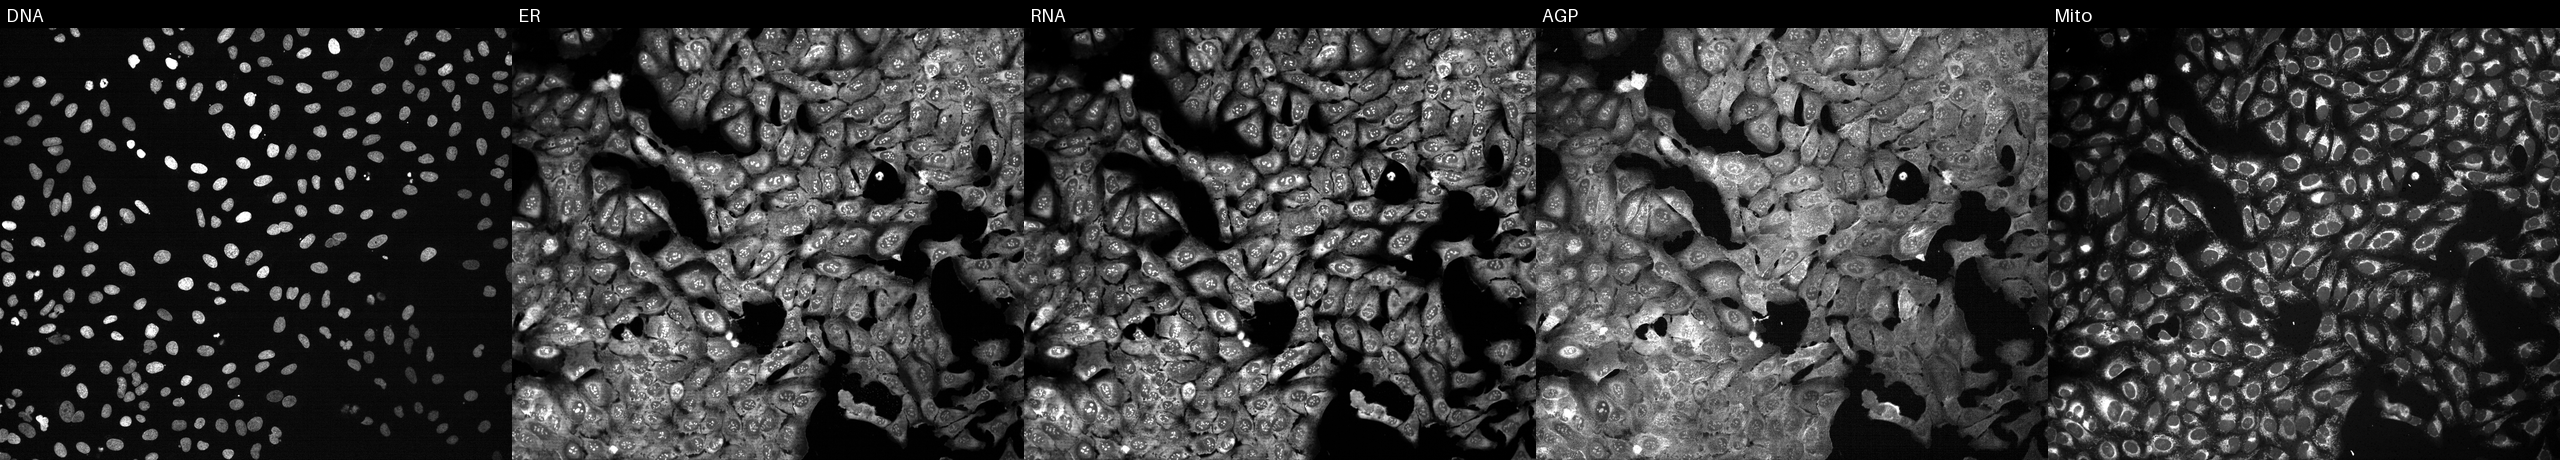
Five-channel Cell Painting image of U2OS cells CRISPR-edited to disrupt KIFAP3 (JUMP id JCP2022_803689). Channels (left→right): Hoechst 33342, concanavalin A, SYTO 14, phalloidin and WGA, MitoTracker. Source 13, plate CP-CC9-R3-01, well N18.